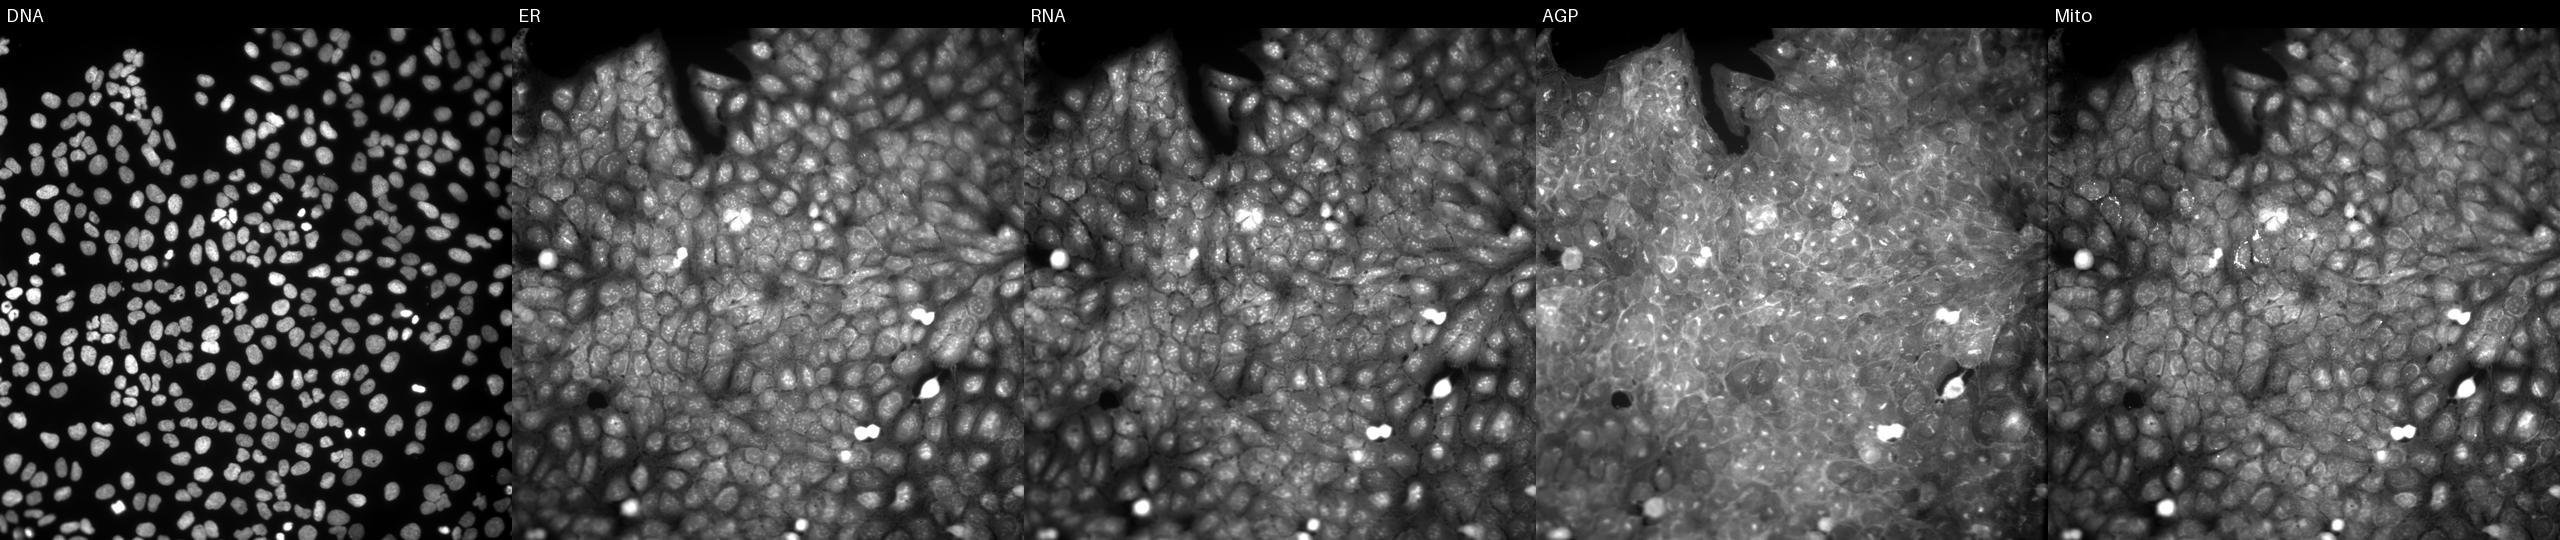
Five-channel Cell Painting image of U2OS cells perturbed with a small-molecule compound (InChIKey LTLPHMSJMFUGED-UHFFFAOYSA-N). Panels show, left to right, DNA (nuclei); ER (endoplasmic reticulum); RNA (nucleoli and cytoplasmic RNA); AGP (actin cytoskeleton, Golgi, and plasma membrane); Mito (mitochondria). Source 9, plate GR00003381, well AC10.